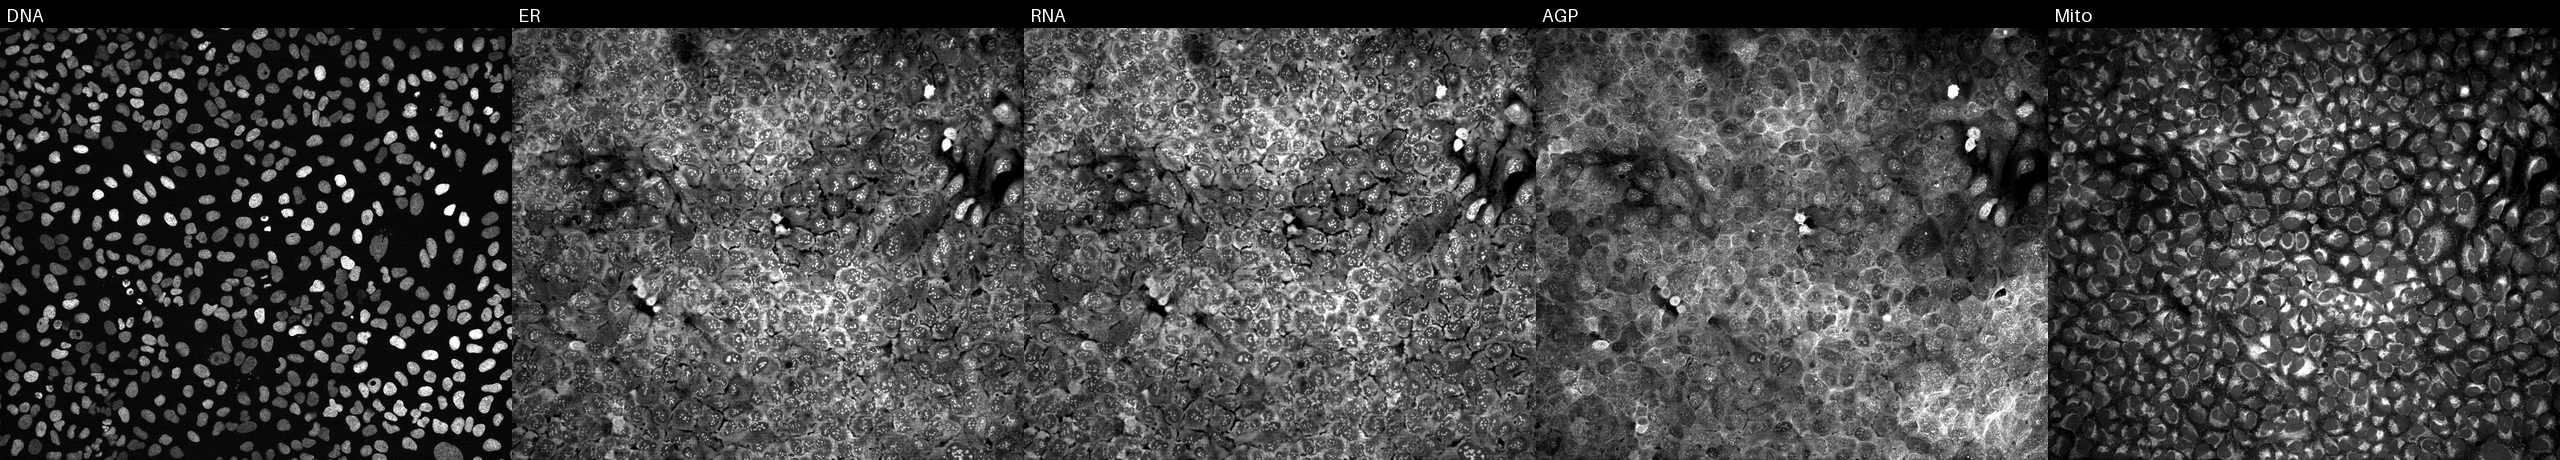
High-content fluorescence microscopy (Cell Painting). Cell line: U2OS. Perturbation: CRISPR-edited to disrupt FARS2 (JUMP id JCP2022_802270). Panels show, left to right, DNA, ER, RNA, AGP, and Mito. Source 13, plate CP-CC9-R4-04, well M05.